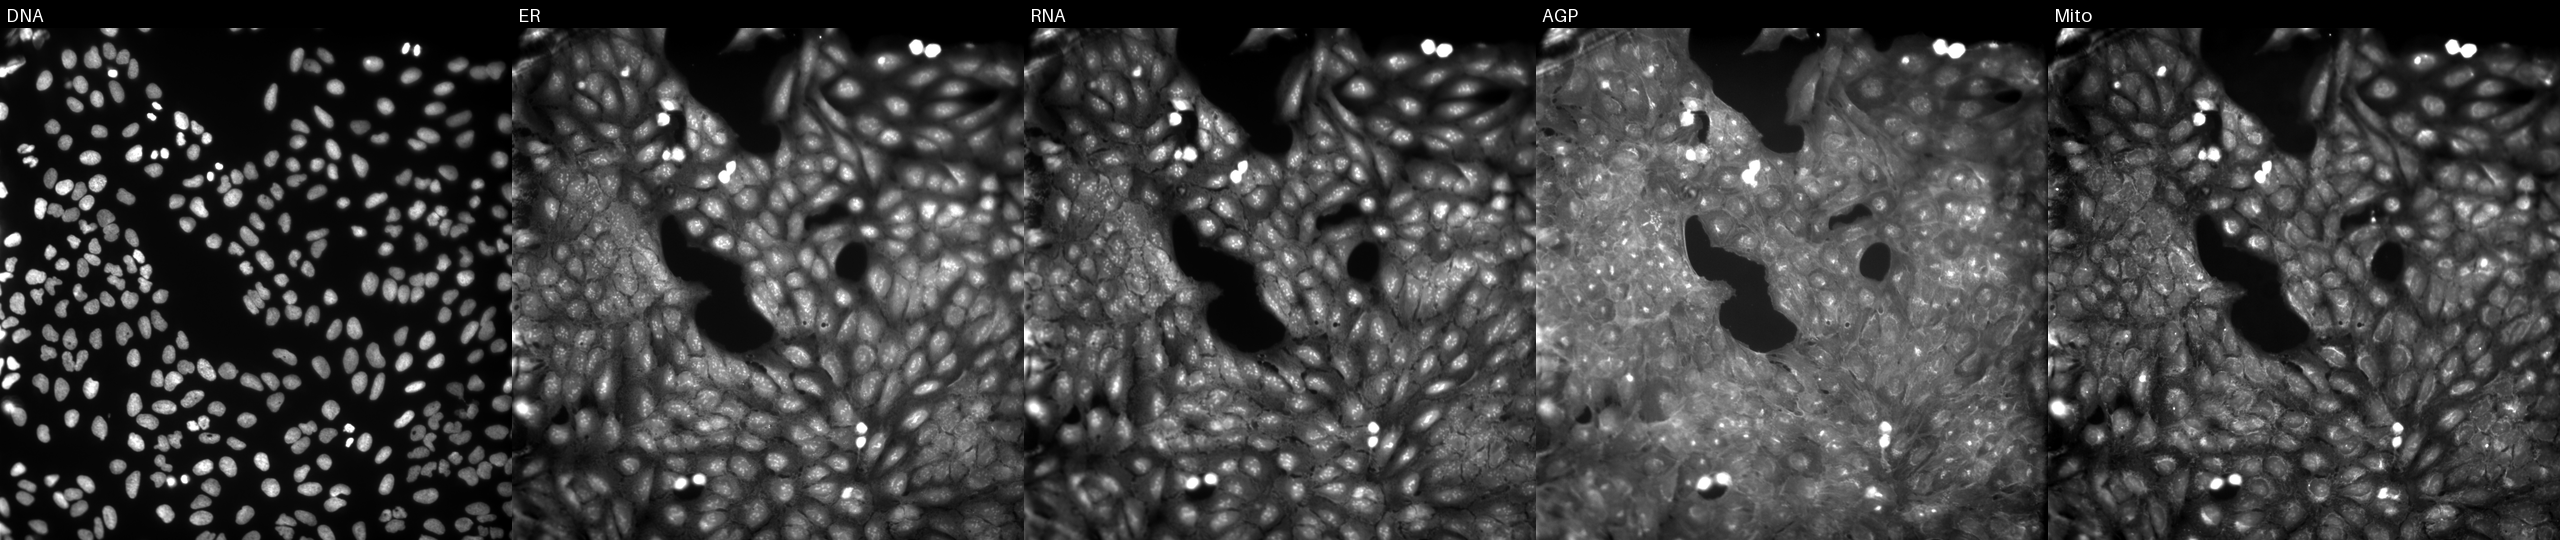
This image strip shows the five Cell Painting channels for a single field of U2OS cells treated with a small-molecule compound (InChIKey GOEFJRHSYZRMRV-UHFFFAOYSA-N) (JUMP id JCP2022_026727). Channels (left→right): DNA (nuclei); ER (endoplasmic reticulum); RNA (nucleoli and cytoplasmic RNA); AGP (actin cytoskeleton, Golgi, and plasma membrane); Mito (mitochondria). Source 9, plate GR00003381, well AB06.